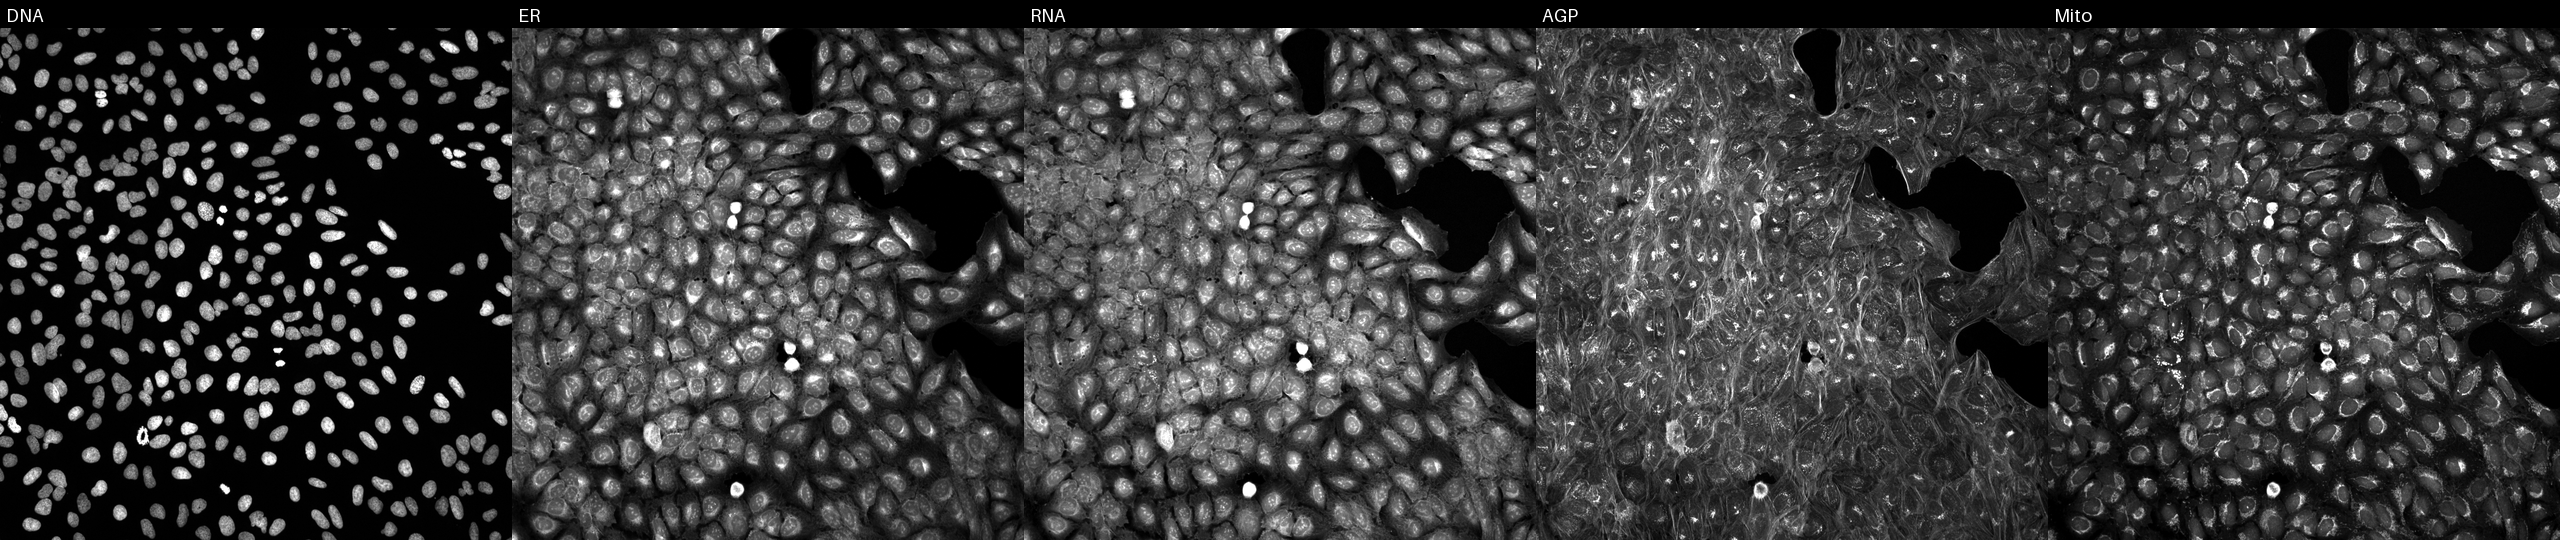
JUMP Cell Painting — TARGET2 plate. U2OS cells treated with a small-molecule compound (InChIKey UGYXPZQILZRKJJ-UHFFFAOYSA-N) (JUMP id JCP2022_089172). Panels show, left to right, DNA, ER, RNA, AGP, and Mito. Source 5, plate ACPJUM012, well D23.